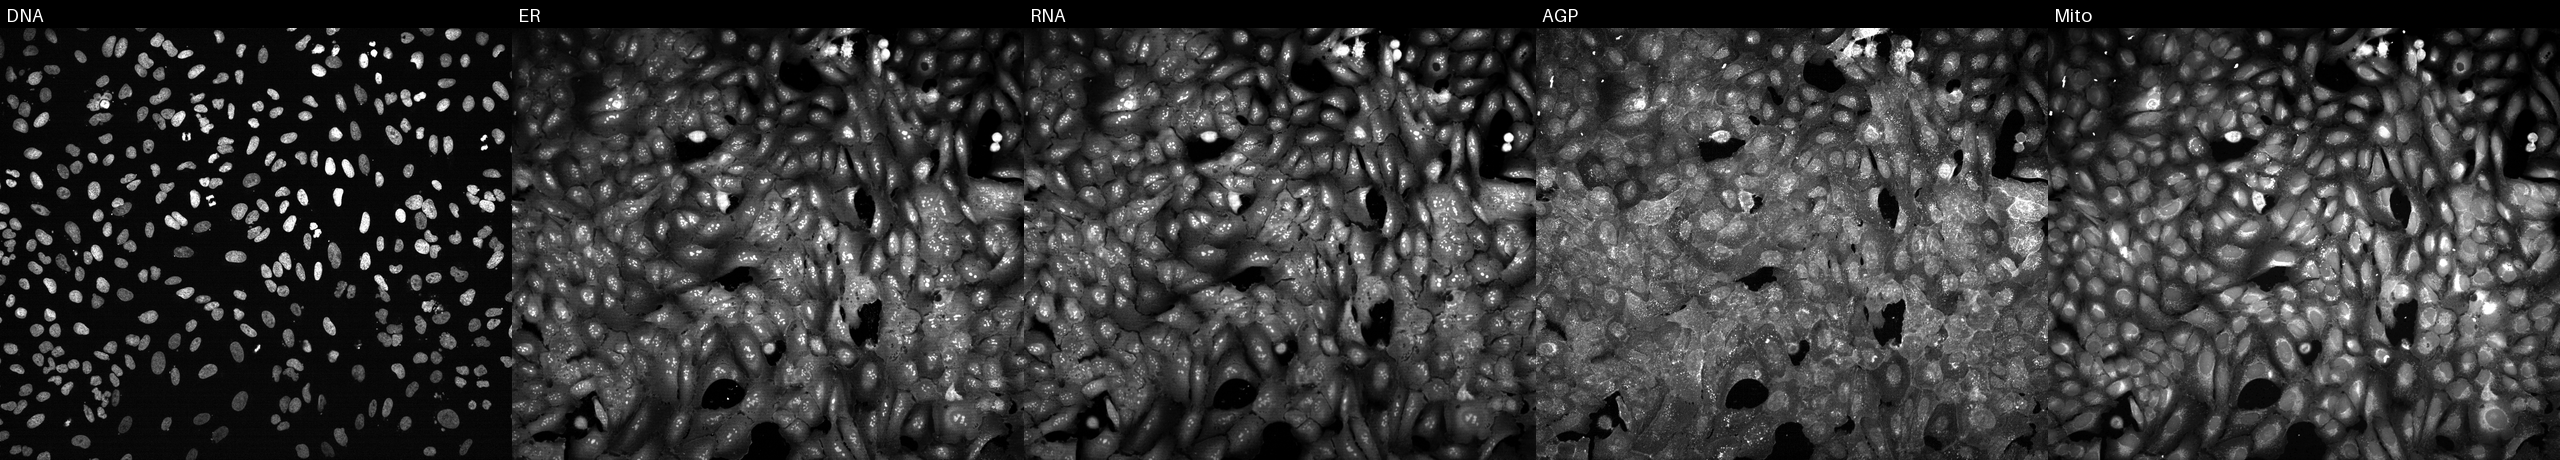
Five-channel Cell Painting image of U2OS cells following CRISPR knockout of GPX2. Panels show, left to right, Hoechst 33342, concanavalin A, SYTO 14, phalloidin and WGA, MitoTracker.